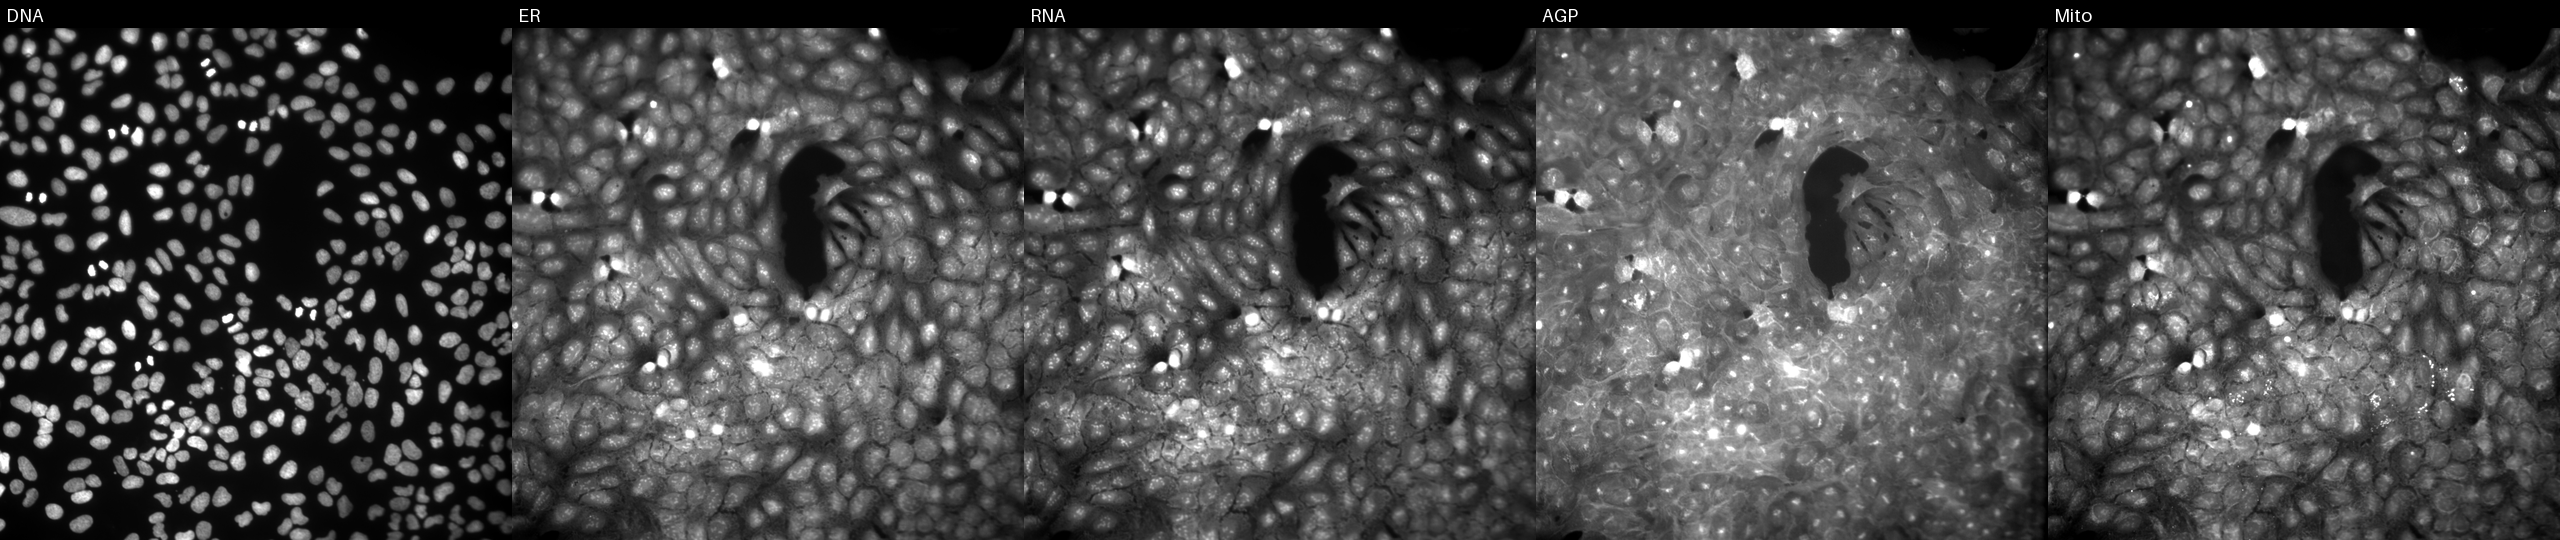
JUMP Cell Painting — COMPOUND plate. U2OS cells perturbed with a small-molecule compound (JUMP id JCP2022_059009). The five panels, left to right, show Hoechst 33342, concanavalin A, SYTO 14, phalloidin and WGA, MitoTracker.